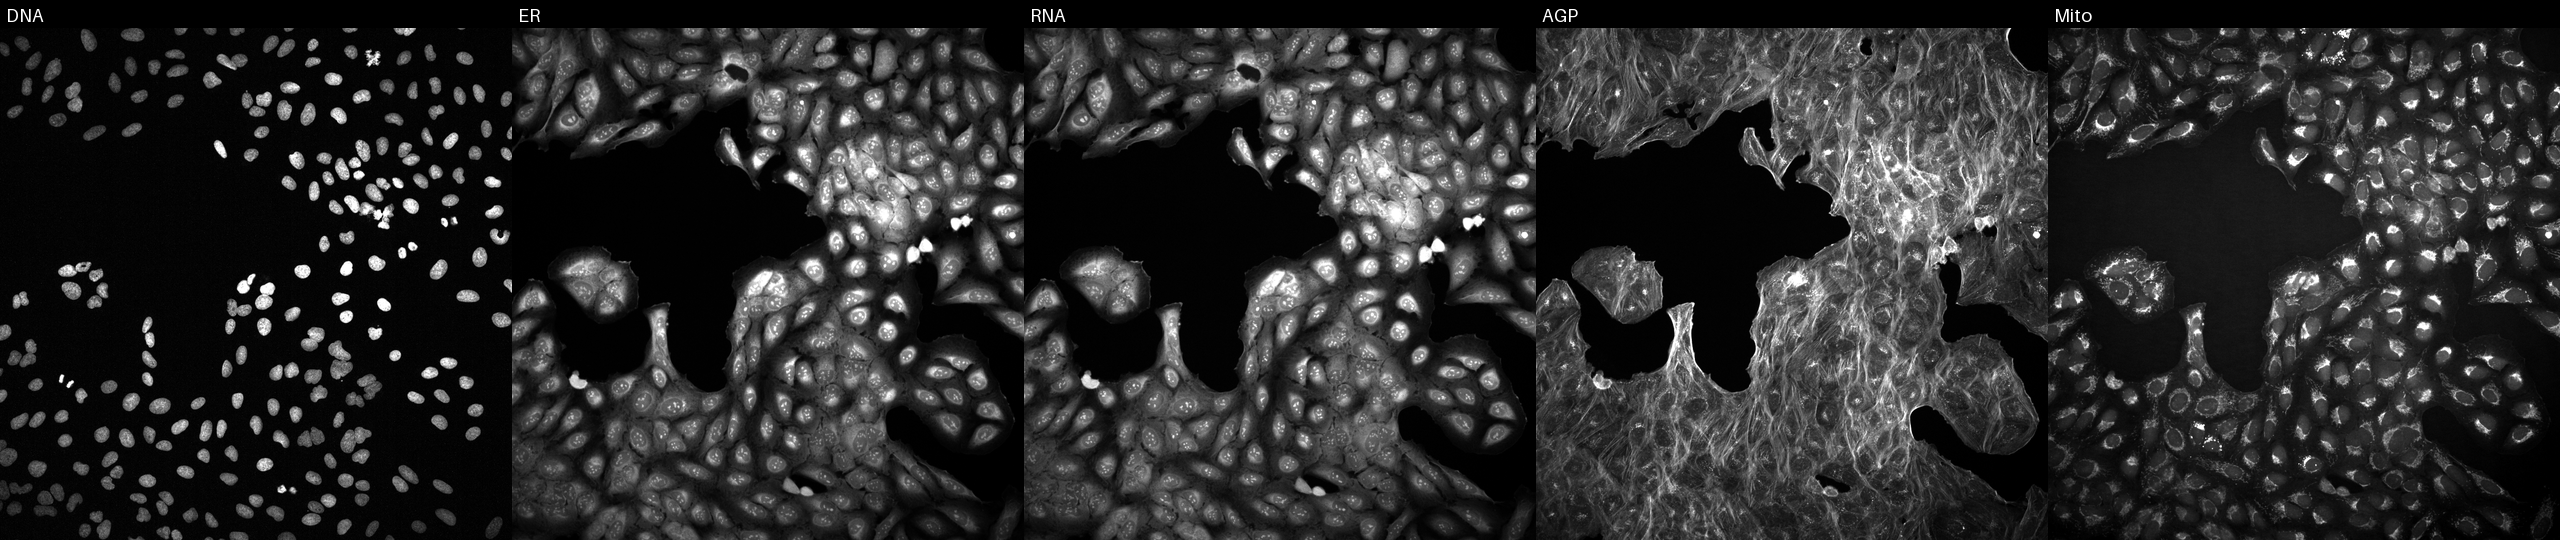
High-content fluorescence microscopy (Cell Painting). Cell line: U2OS. Perturbation: with an unidentified perturbation (not annotated in JUMP metadata). From left to right: DNA (nuclei); ER (endoplasmic reticulum); RNA (nucleoli and cytoplasmic RNA); AGP (actin cytoskeleton, Golgi, and plasma membrane); Mito (mitochondria).